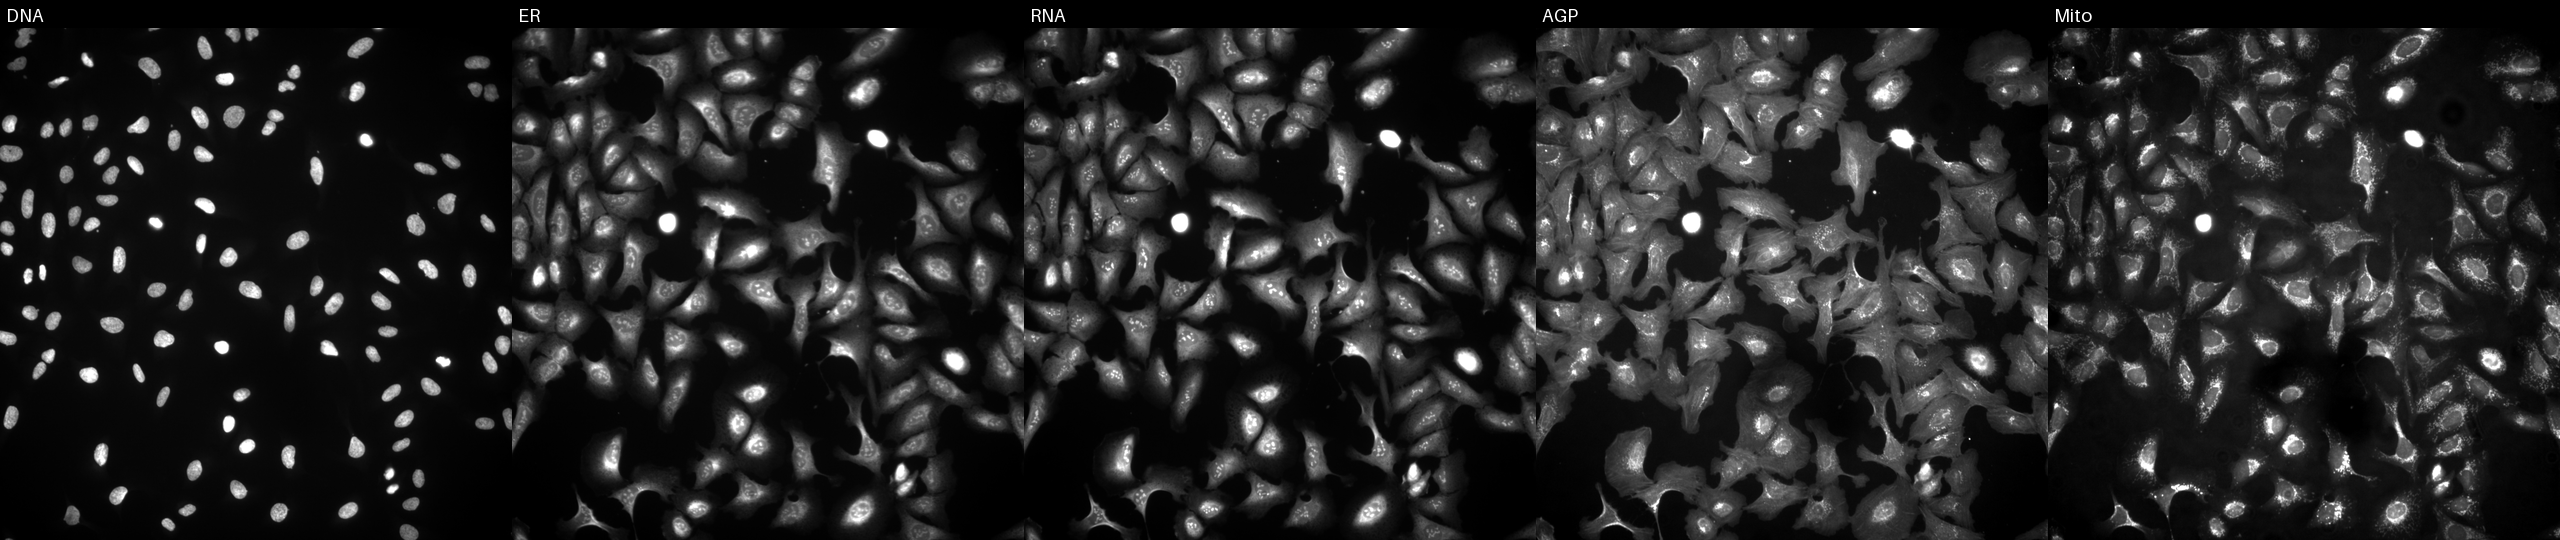
This image strip shows the five Cell Painting channels for a single field of U2OS cells overexpressing PIK3CB via ORF transduction. The five panels, left to right, show Hoechst 33342, concanavalin A, SYTO 14, phalloidin and WGA, MitoTracker.